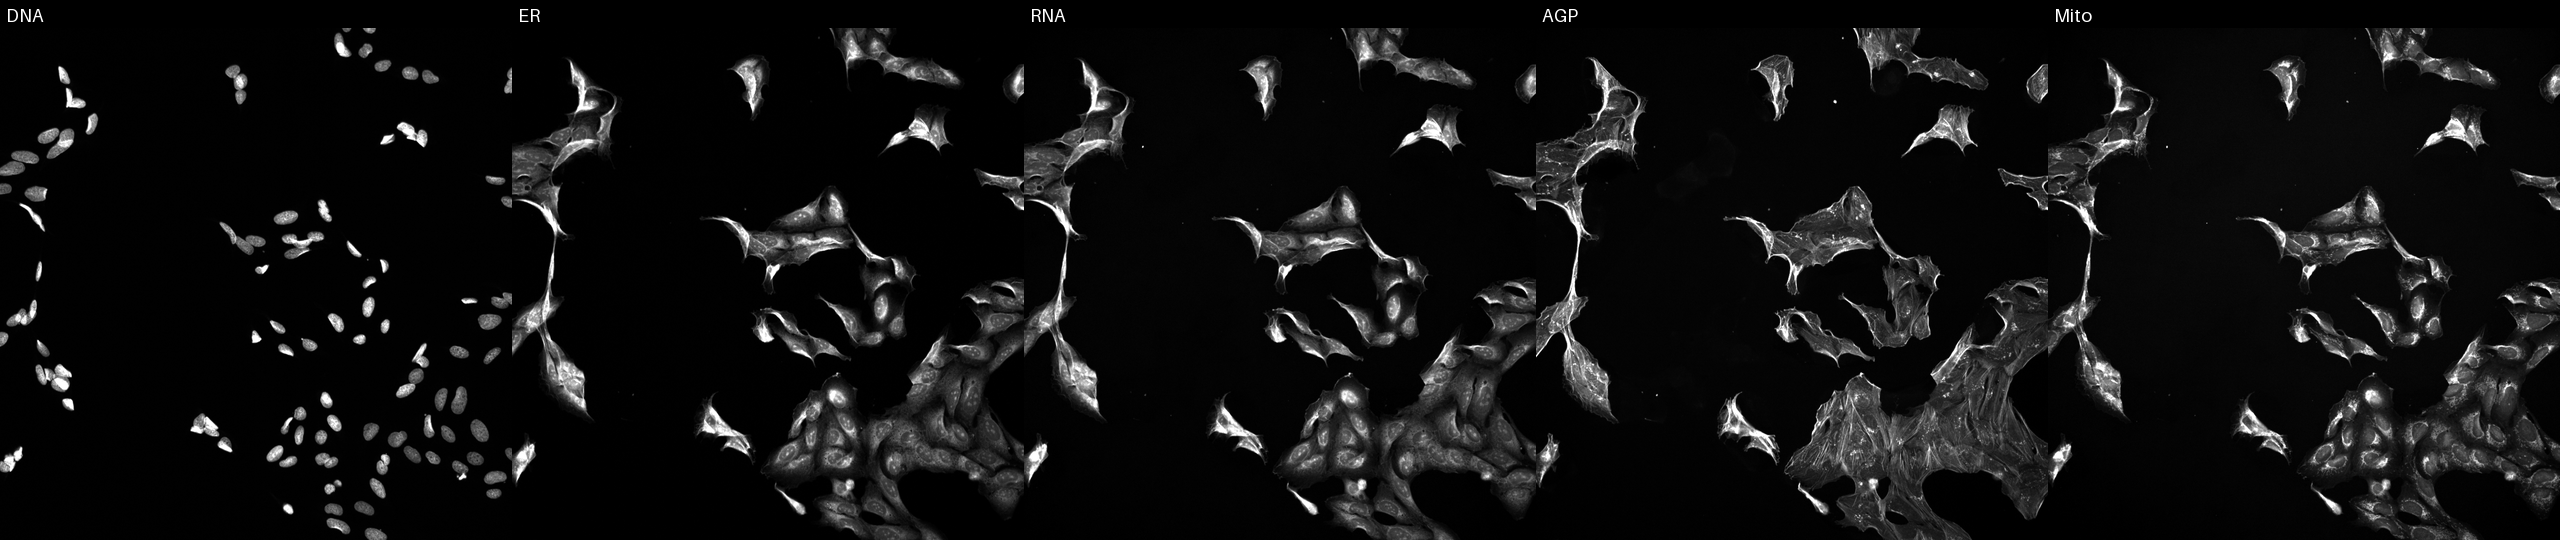
This image strip shows the five Cell Painting channels for a single field of U2OS cells treated with a small-molecule compound (InChIKey WYWHKKSPHMUBEB-UHFFFAOYSA-N). Channels (left→right): DNA (nuclei); ER (endoplasmic reticulum); RNA (nucleoli and cytoplasmic RNA); AGP (actin cytoskeleton, Golgi, and plasma membrane); Mito (mitochondria).